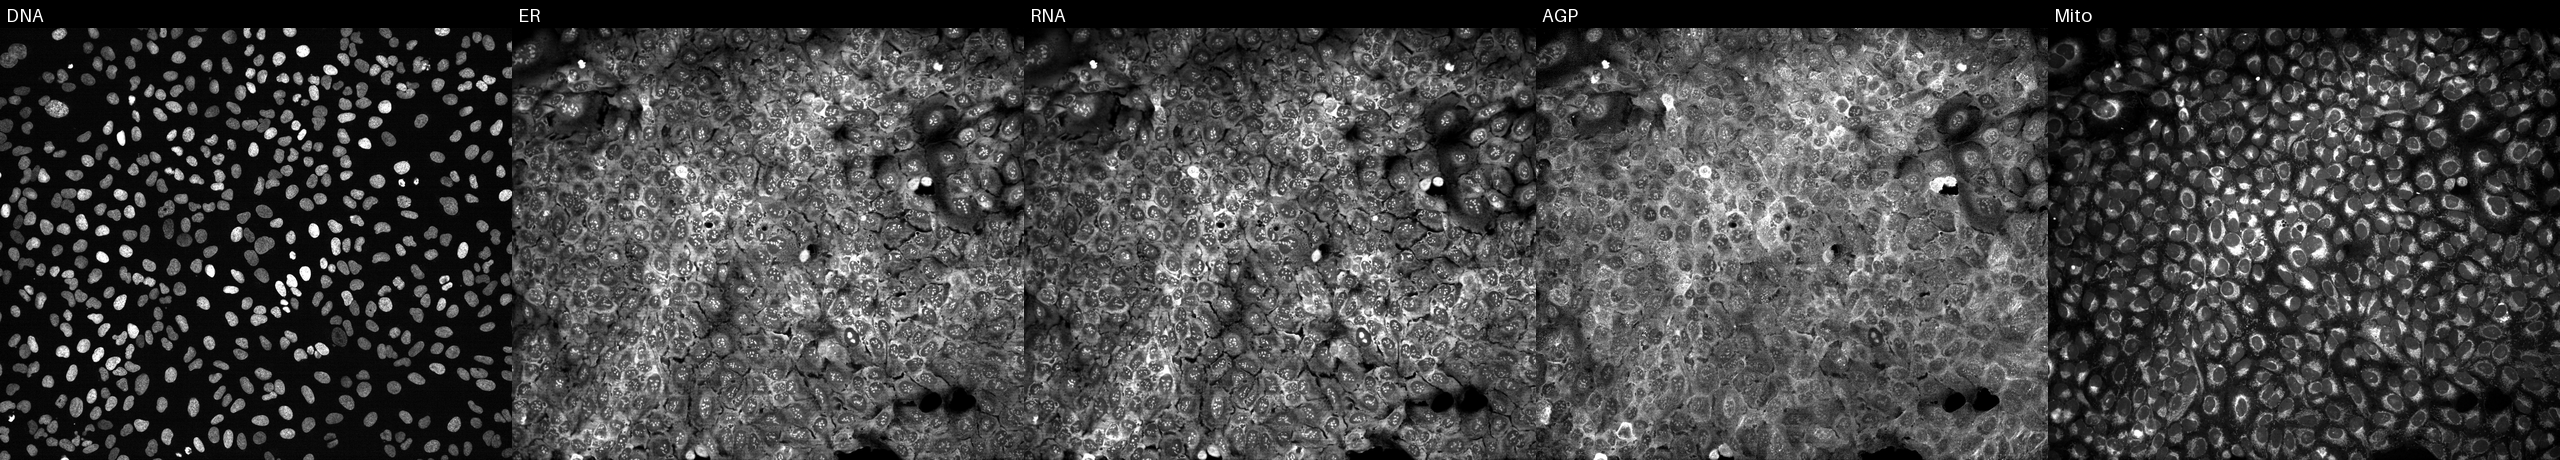
High-content fluorescence microscopy (Cell Painting). Cell line: U2OS. Perturbation: following CRISPR knockout of TXNDC5 (JUMP id JCP2022_807420). Channels (left→right): DNA, ER, RNA, AGP, and Mito. Source 13, plate CP-CC9-R3-02, well O10.